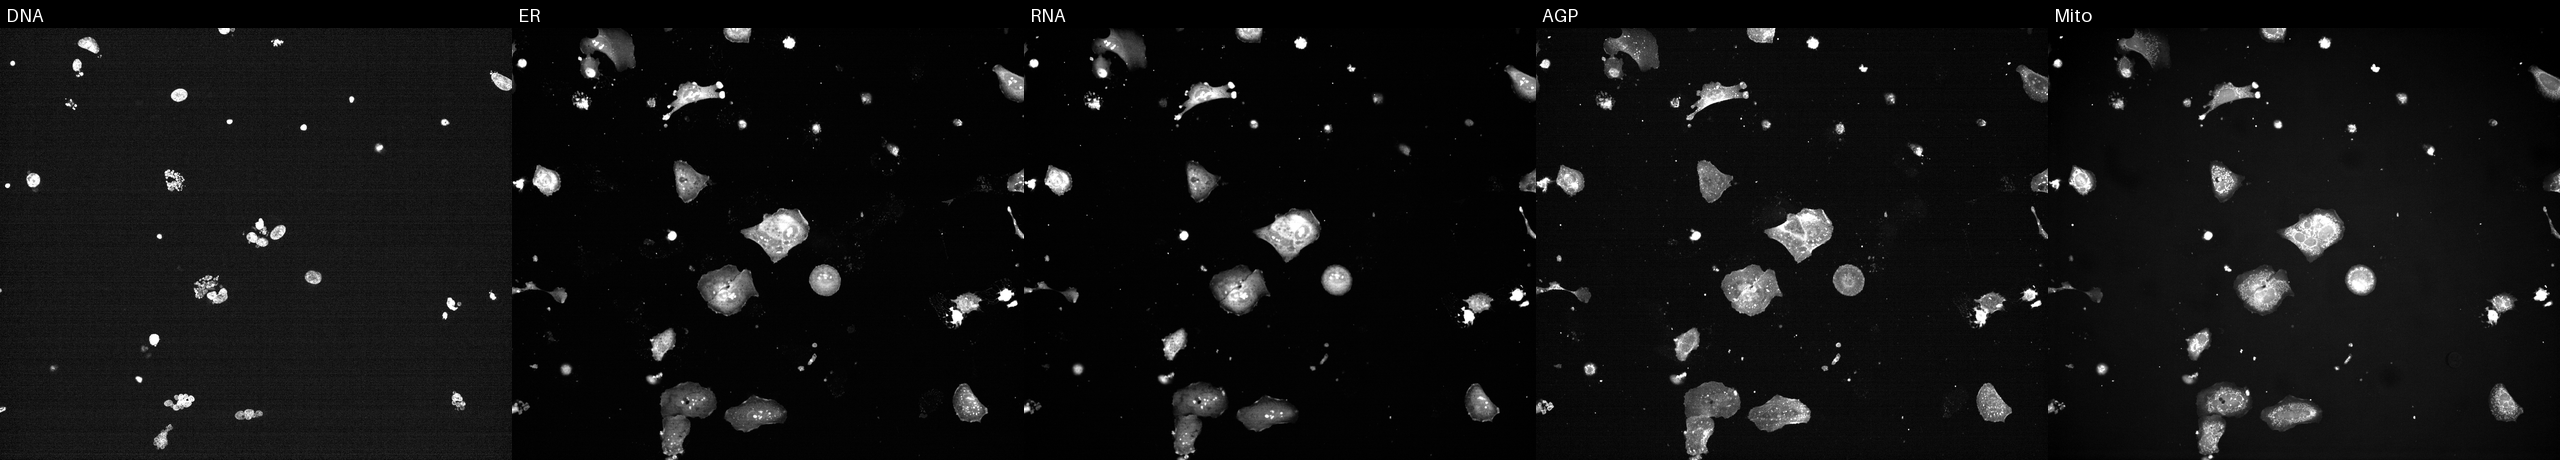
High-content fluorescence microscopy (Cell Painting). Cell line: U2OS. Perturbation: exposed to a small-molecule compound. Panels show, left to right, DNA, ER, RNA, AGP, and Mito.